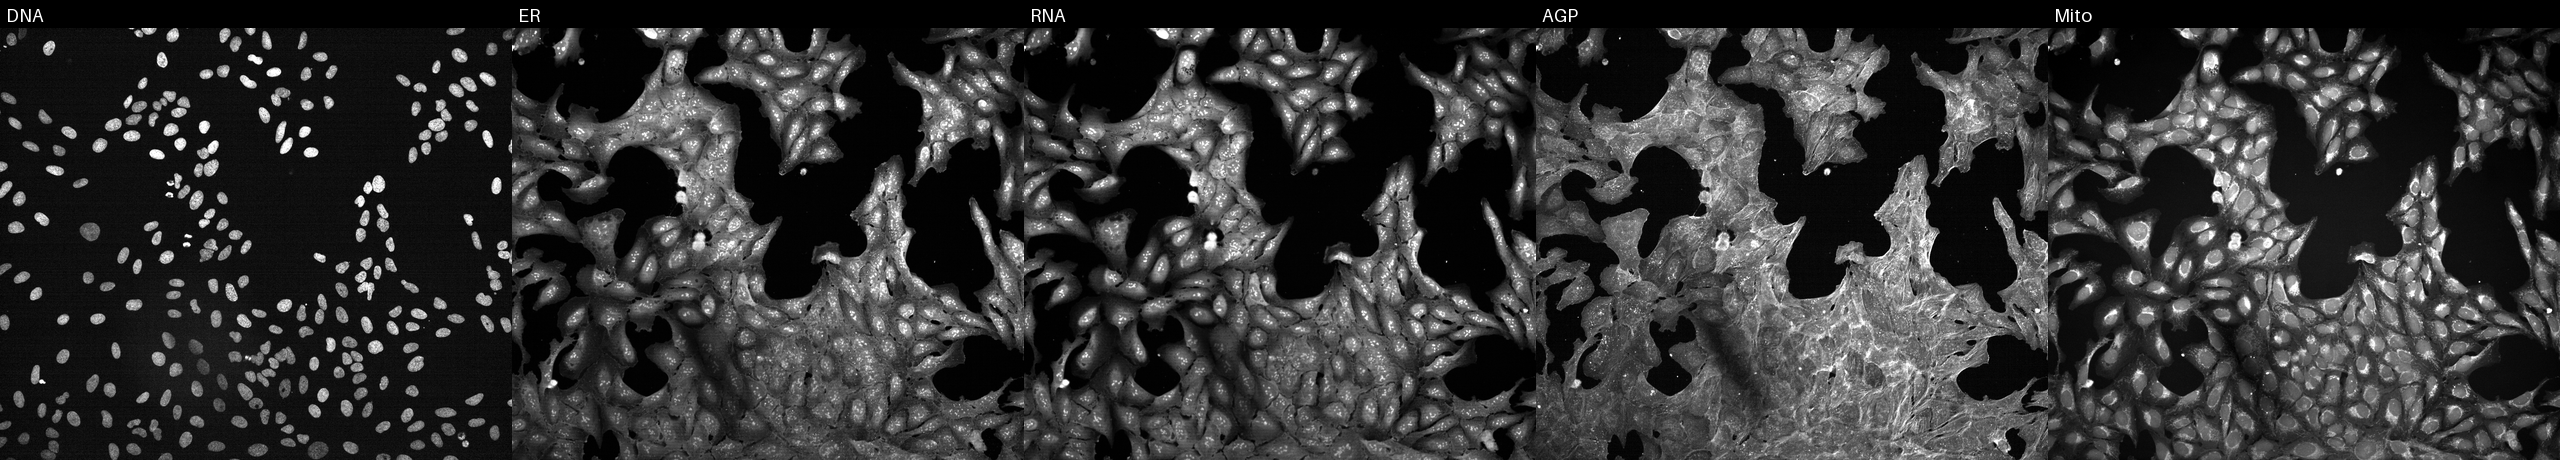
U2OS cells, Cell Painting assay, treated with DMSO vehicle only (negative control) (JUMP id JCP2022_033924). Panels show, left to right, DNA, ER, RNA, AGP, and Mito. Each panel is percentile-stretched 16-bit fluorescence.